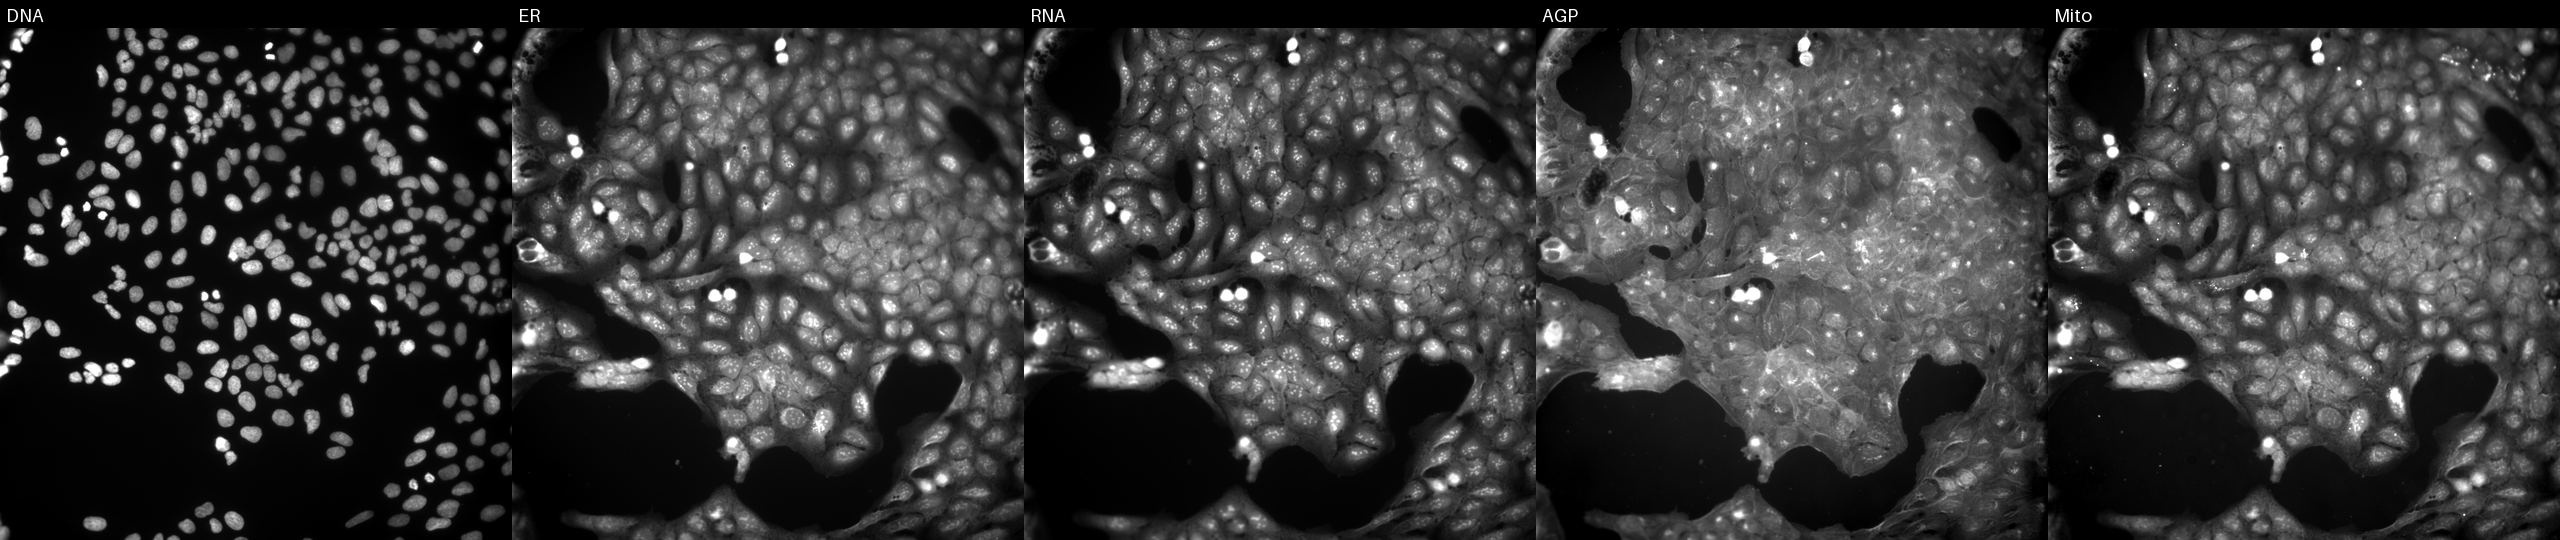
Five-channel Cell Painting image of U2OS cells perturbed with a small-molecule compound (InChIKey DCTRURMZCPIWII-UHFFFAOYSA-N). The five panels, left to right, show DNA, ER, RNA, AGP, and Mito. Source 9, plate GR00003381, well X06.